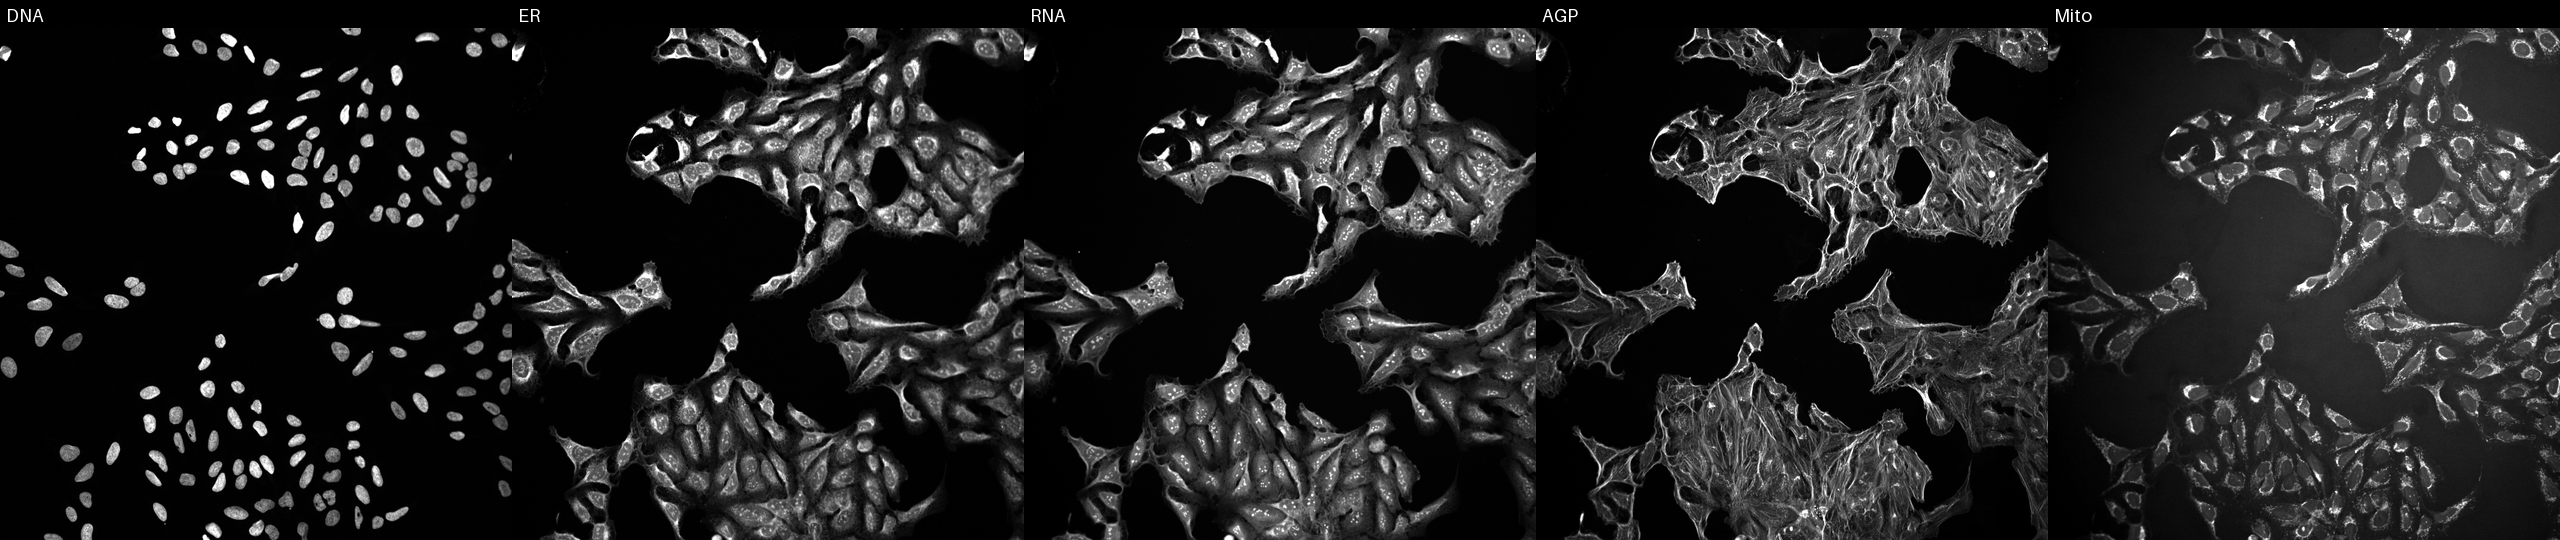
Panels show, left to right, DNA, ER, RNA, AGP, and Mito. U2OS osteosarcoma cells exposed to a small-molecule compound (InChIKey RDOIQAHITMMDAJ-UHFFFAOYSA-N) (JUMP id JCP2022_077671). Cell Painting assay, JUMP-CP dataset.